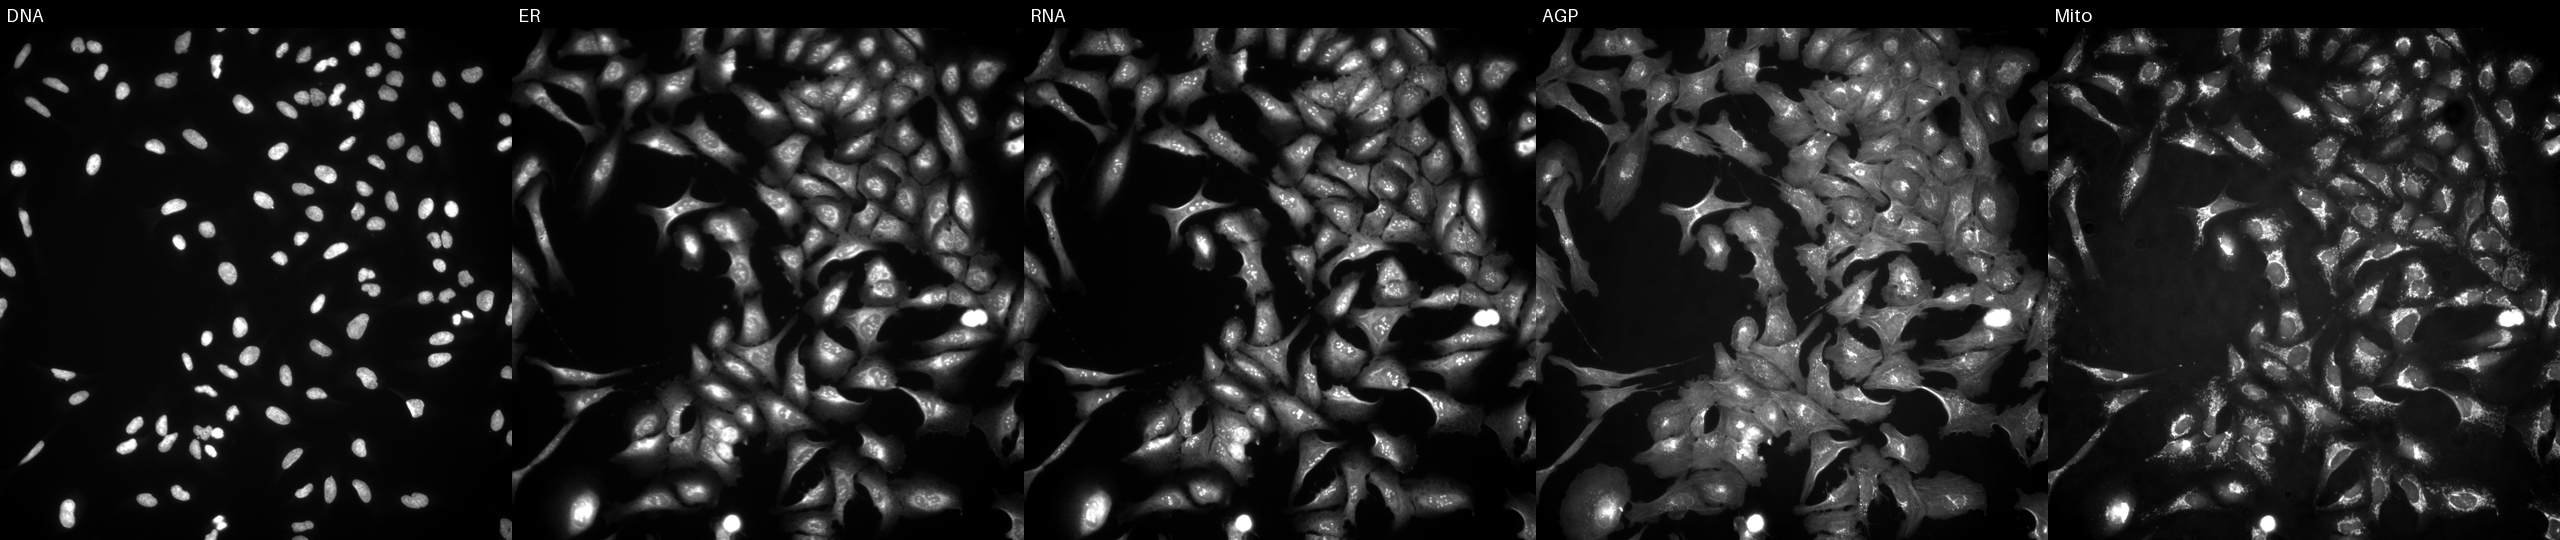
U2OS cells, Cell Painting assay, with MT1H overexpressed (ORF). The five panels, left to right, show DNA (nuclei); ER (endoplasmic reticulum); RNA (nucleoli and cytoplasmic RNA); AGP (actin cytoskeleton, Golgi, and plasma membrane); Mito (mitochondria). Each panel is percentile-stretched 16-bit fluorescence.